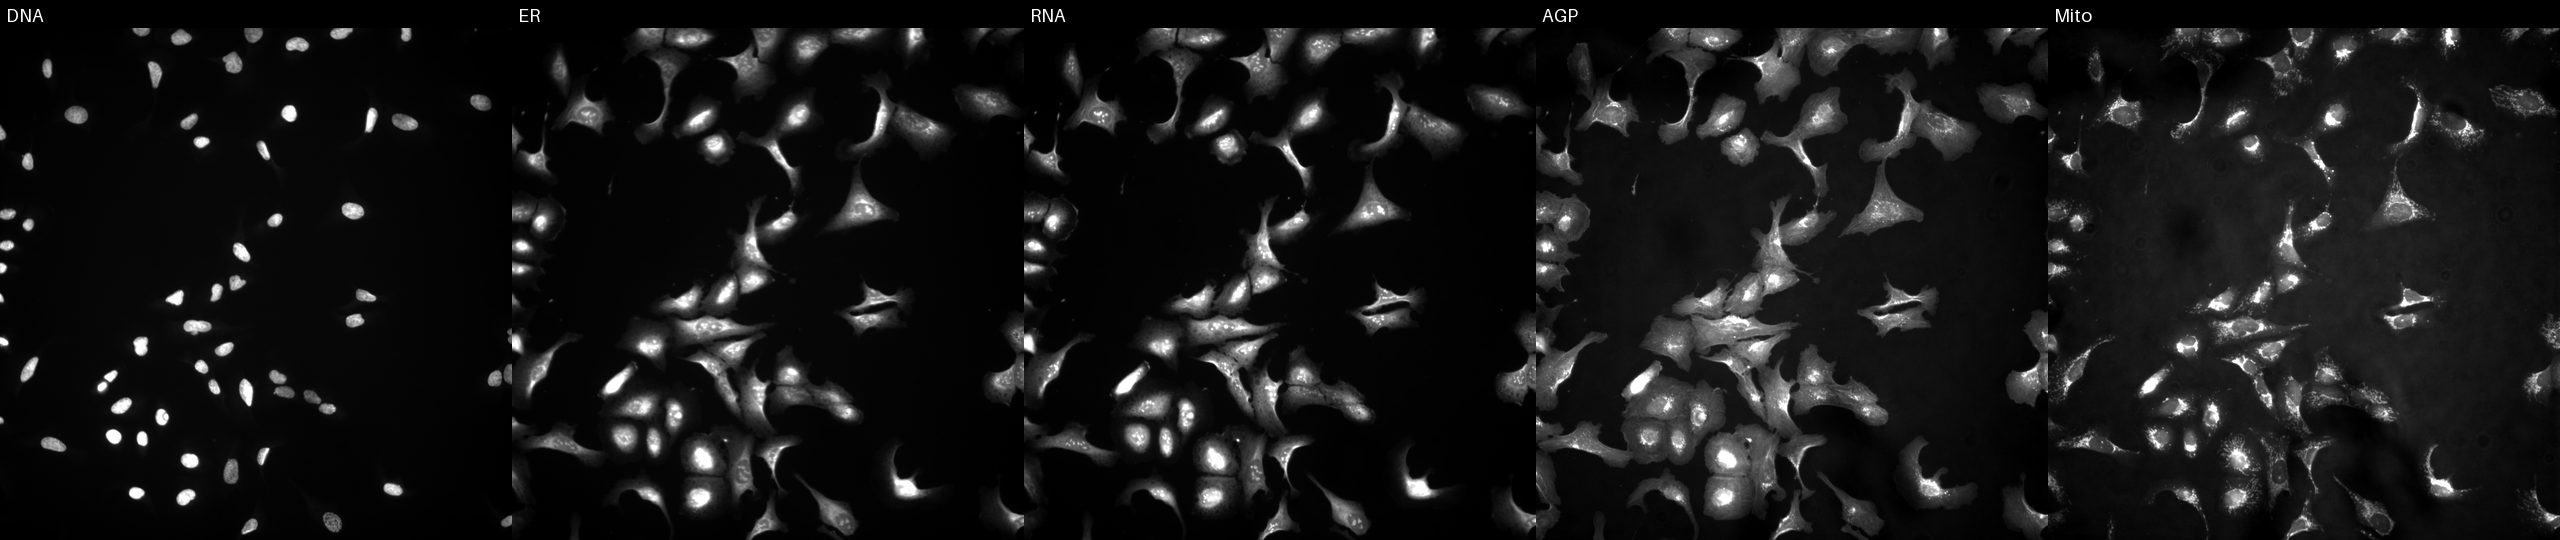
The five panels, left to right, show DNA, ER, RNA, AGP, and Mito. U2OS osteosarcoma cells overexpressing UBE2G1 via ORF transduction (JUMP id JCP2022_901620). Cell Painting assay, JUMP-CP dataset.